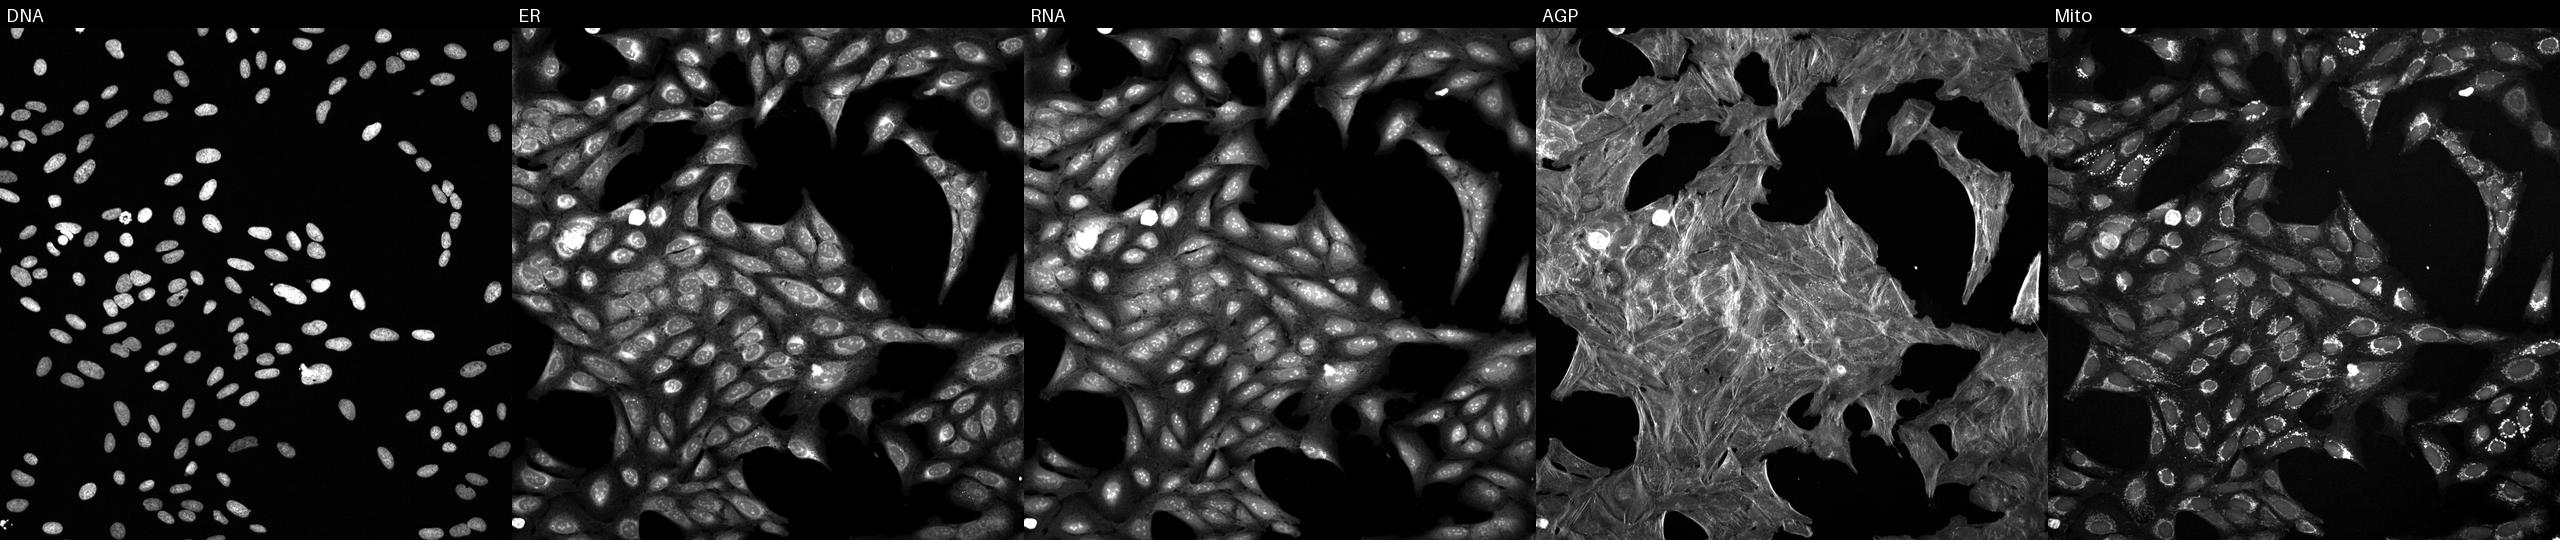
U2OS cells, Cell Painting assay, perturbed with a small-molecule compound [SMILES: Nc1cc(F)ccc1NC(=O)C=Cc1cnn(CC=Cc2ccccc2)c1]. Panels show, left to right, DNA (nuclei); ER (endoplasmic reticulum); RNA (nucleoli and cytoplasmic RNA); AGP (actin cytoskeleton, Golgi, and plasma membrane); Mito (mitochondria). Each panel is percentile-stretched 16-bit fluorescence.